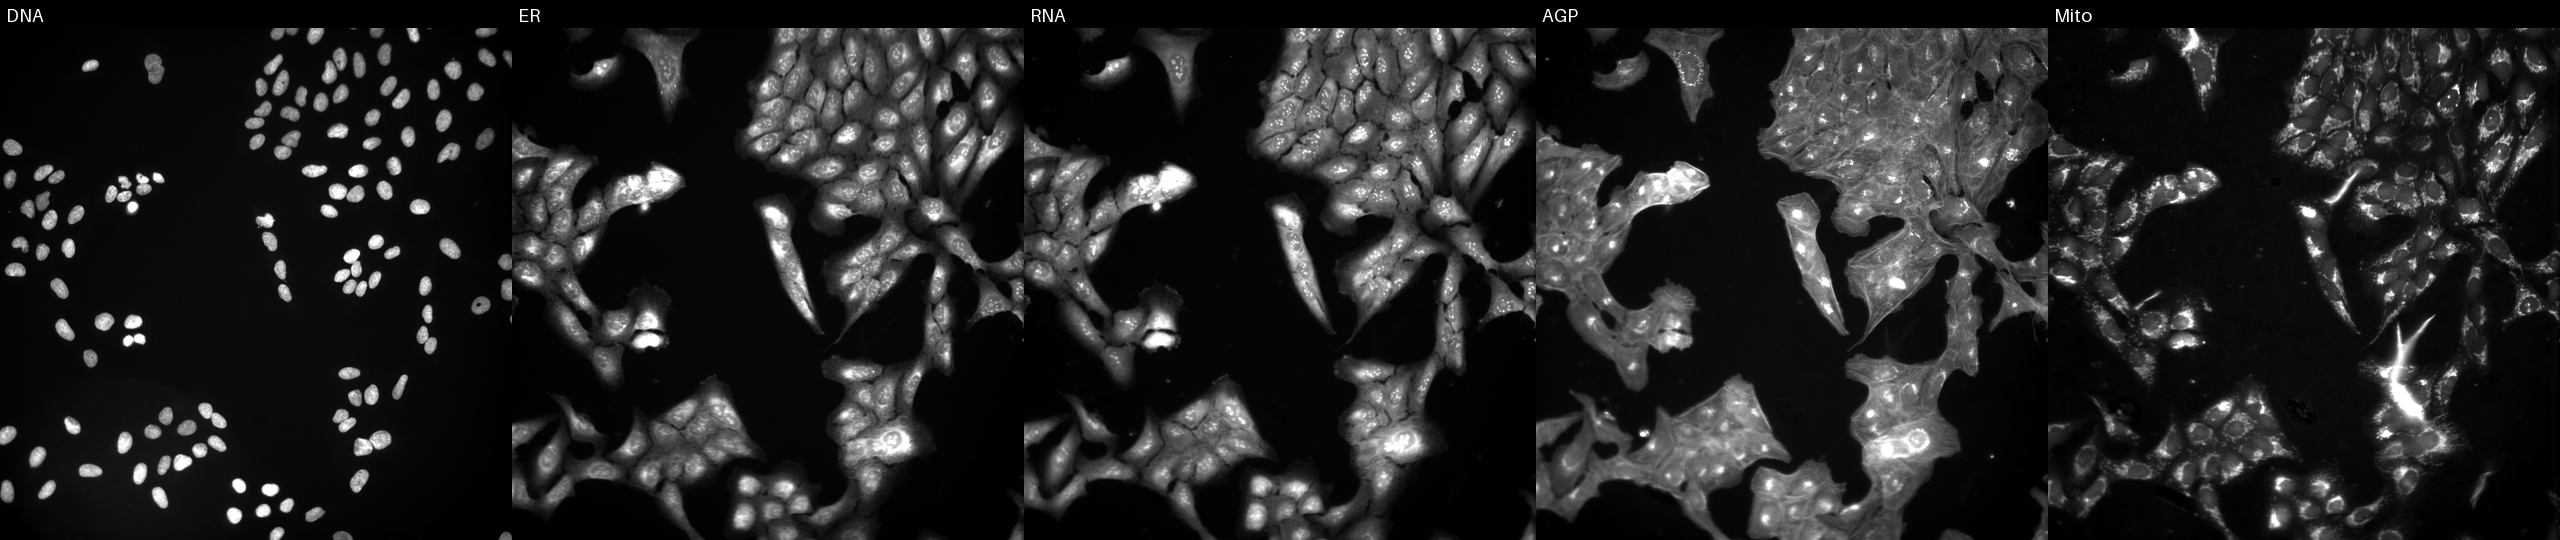
High-content fluorescence microscopy (Cell Painting). Cell line: U2OS. Perturbation: treated with a small-molecule compound (JUMP id JCP2022_114346). The five panels, left to right, show Hoechst 33342, concanavalin A, SYTO 14, phalloidin and WGA, MitoTracker.